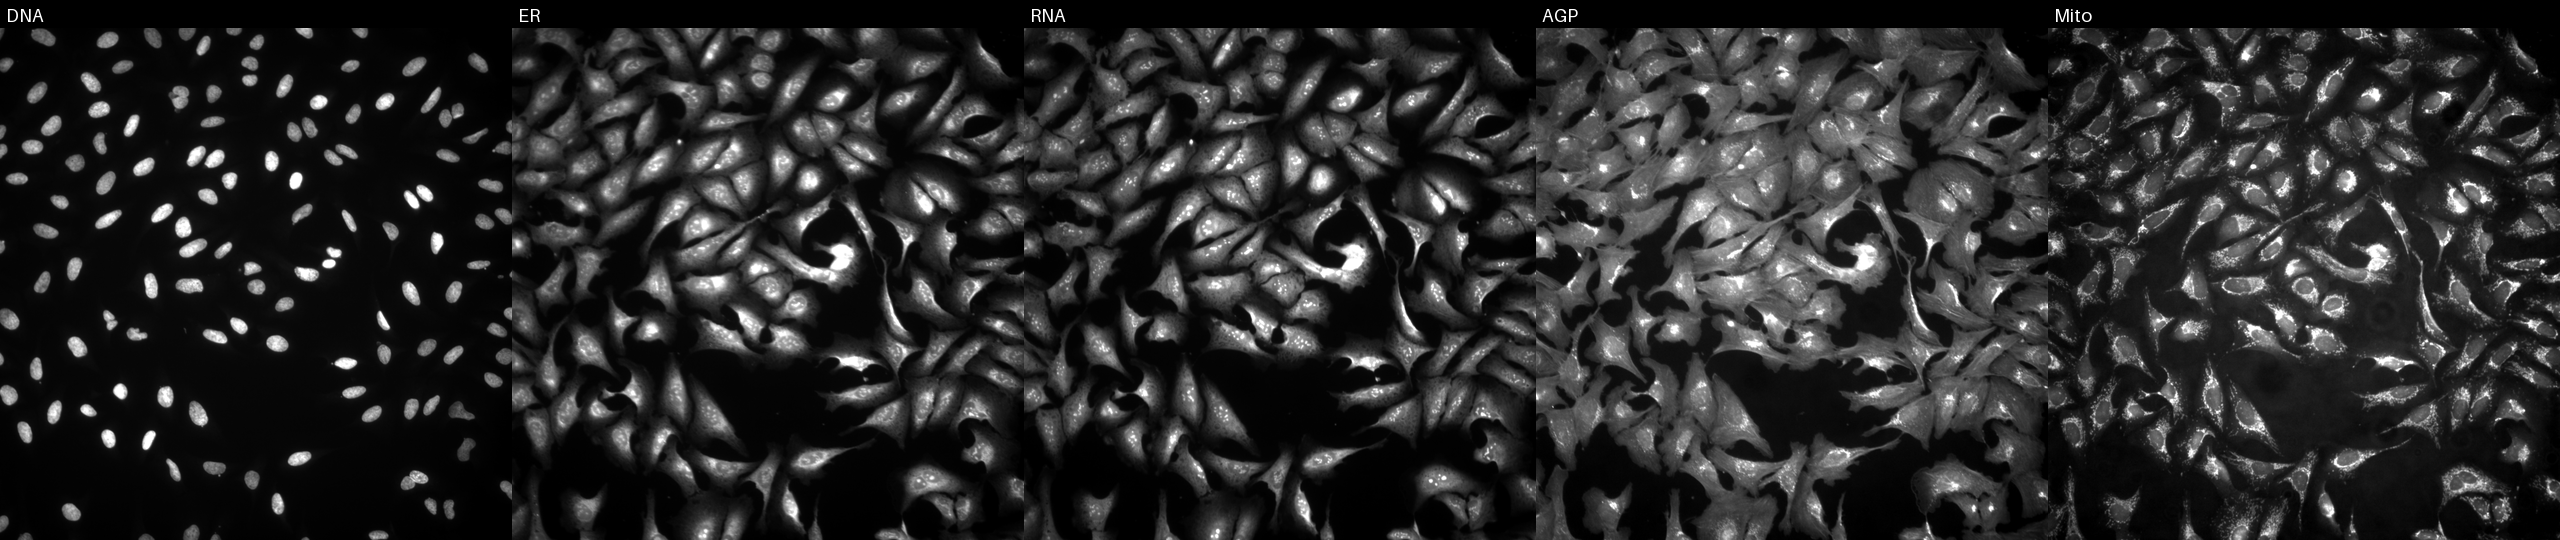
JUMP Cell Painting — ORF plate. U2OS cells with YWHAB overexpressed (ORF) (JUMP id JCP2022_910465). Panels show, left to right, Hoechst 33342, concanavalin A, SYTO 14, phalloidin and WGA, MitoTracker.